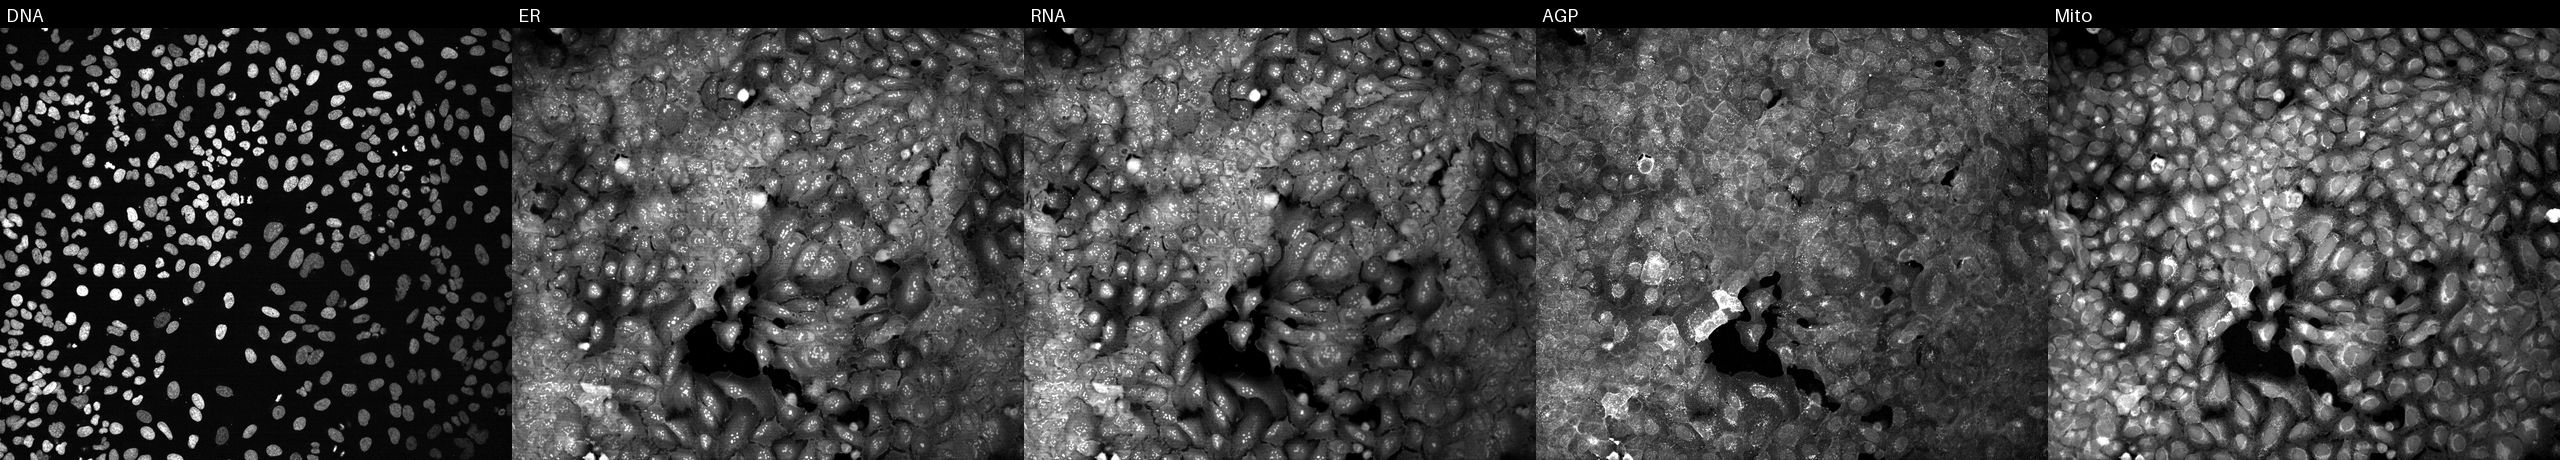
Panels show, left to right, DNA, ER, RNA, AGP, and Mito. U2OS osteosarcoma cells following CRISPR knockout of HAS2 (JUMP id JCP2022_803021). Cell Painting assay, JUMP-CP dataset.